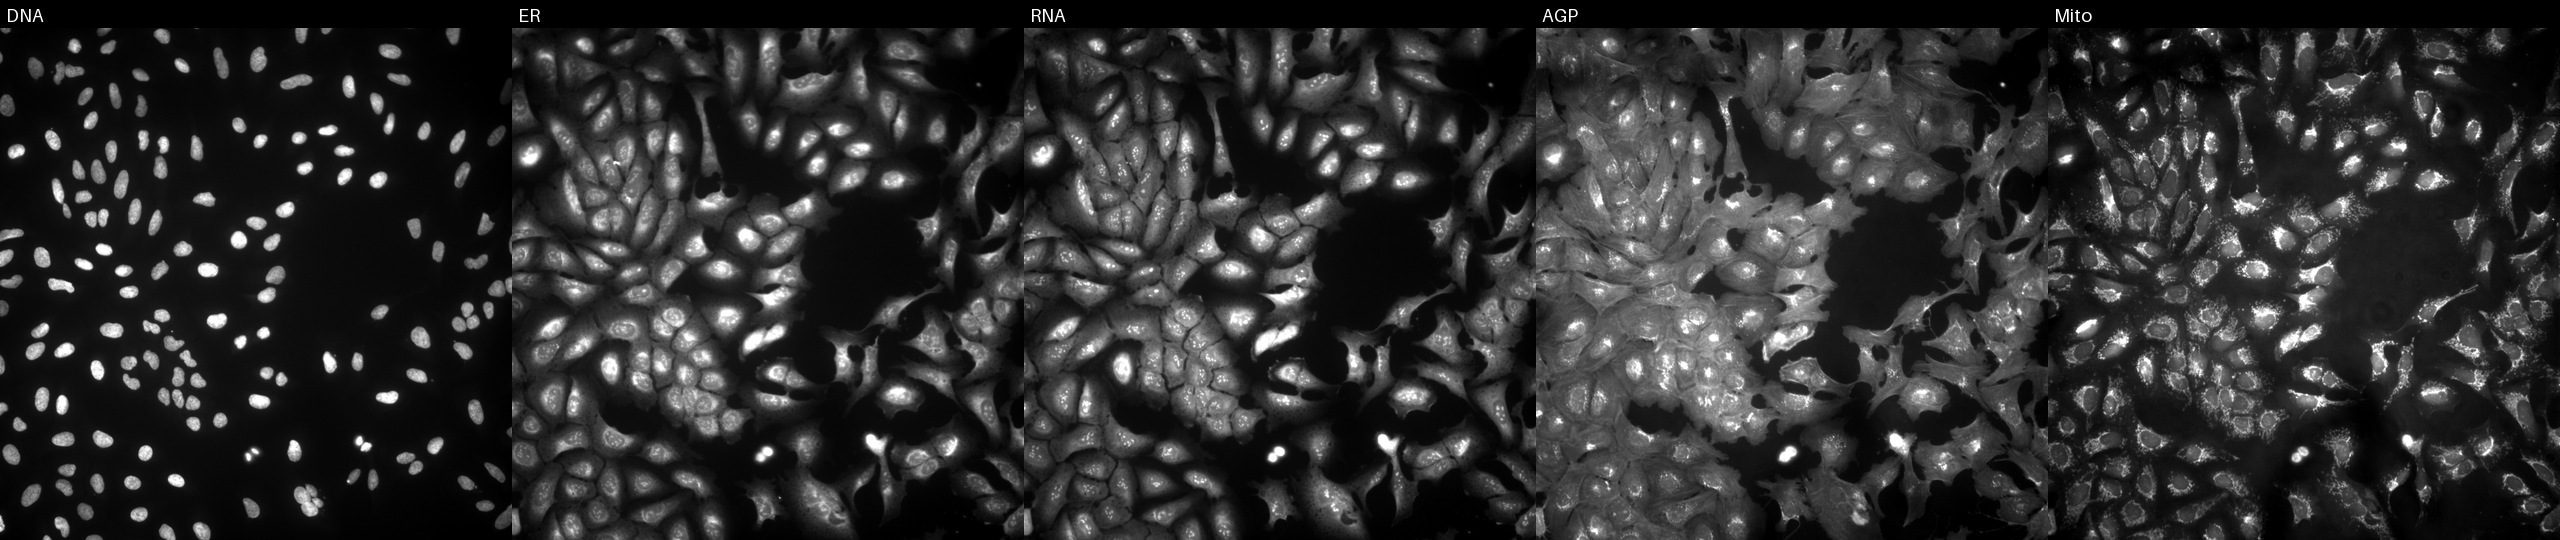
High-content fluorescence microscopy (Cell Painting). Cell line: U2OS. Perturbation: transduced with an ORF construct for HADHB (JUMP id JCP2022_909724). Panels show, left to right, Hoechst 33342, concanavalin A, SYTO 14, phalloidin and WGA, MitoTracker.